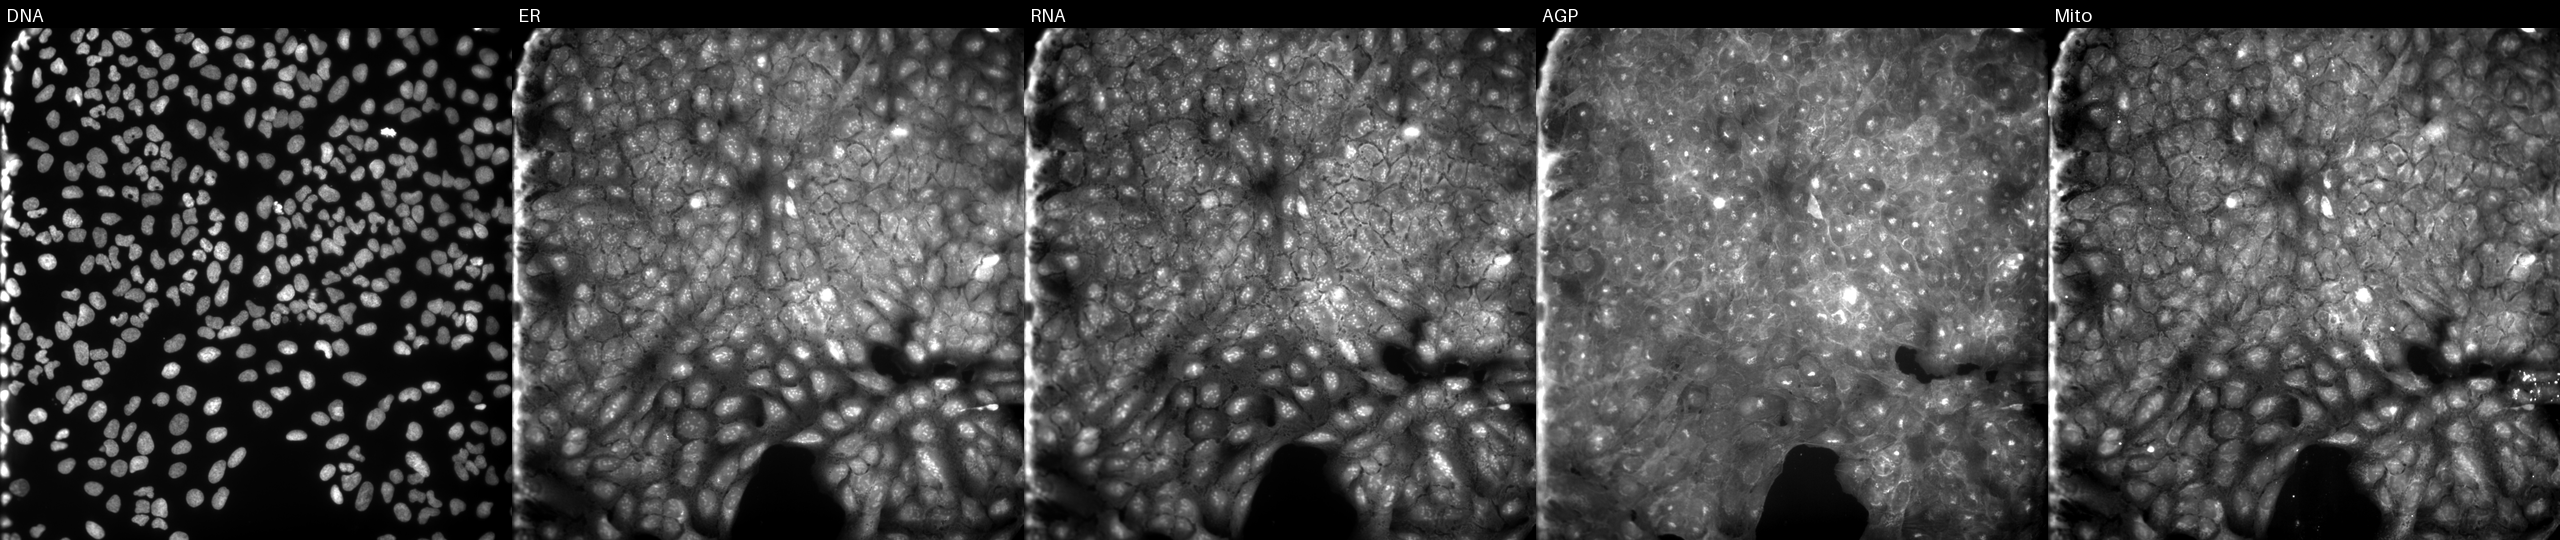
High-content fluorescence microscopy (Cell Painting). Cell line: U2OS. Perturbation: exposed to a small-molecule compound (InChIKey HNSGJTOGBSRVGW-UHFFFAOYSA-N) [SMILES: CC1CC(C)(C)Nc2ccc(OC(=O)c3ccccc3)cc21] (JUMP id JCP2022_031388). From left to right: DNA (nuclei); ER (endoplasmic reticulum); RNA (nucleoli and cytoplasmic RNA); AGP (actin cytoskeleton, Golgi, and plasma membrane); Mito (mitochondria).